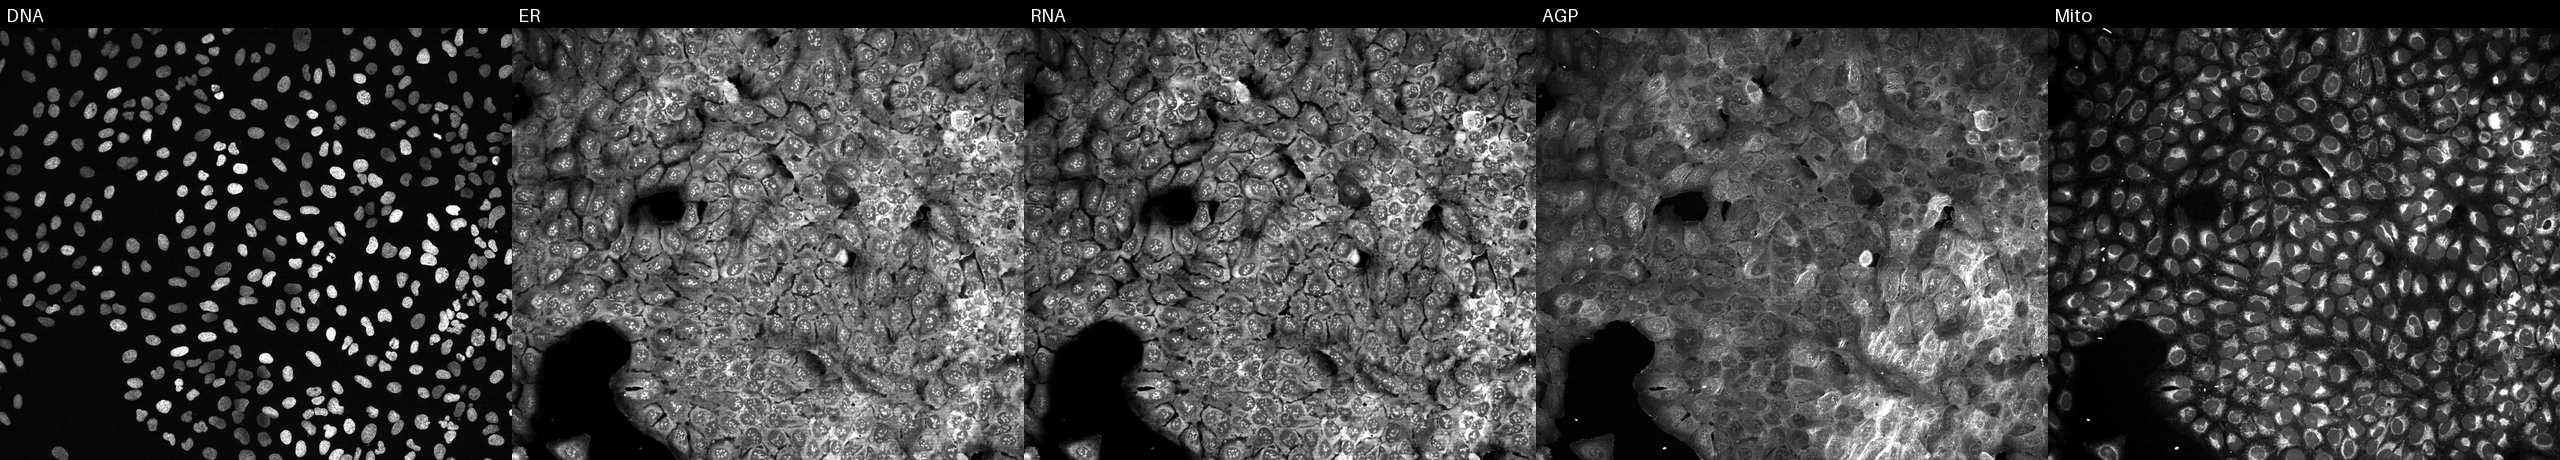
JUMP Cell Painting — CRISPR plate. U2OS cells CRISPR-edited to disrupt SLC22A23. Panels show, left to right, DNA (nuclei); ER (endoplasmic reticulum); RNA (nucleoli and cytoplasmic RNA); AGP (actin cytoskeleton, Golgi, and plasma membrane); Mito (mitochondria).